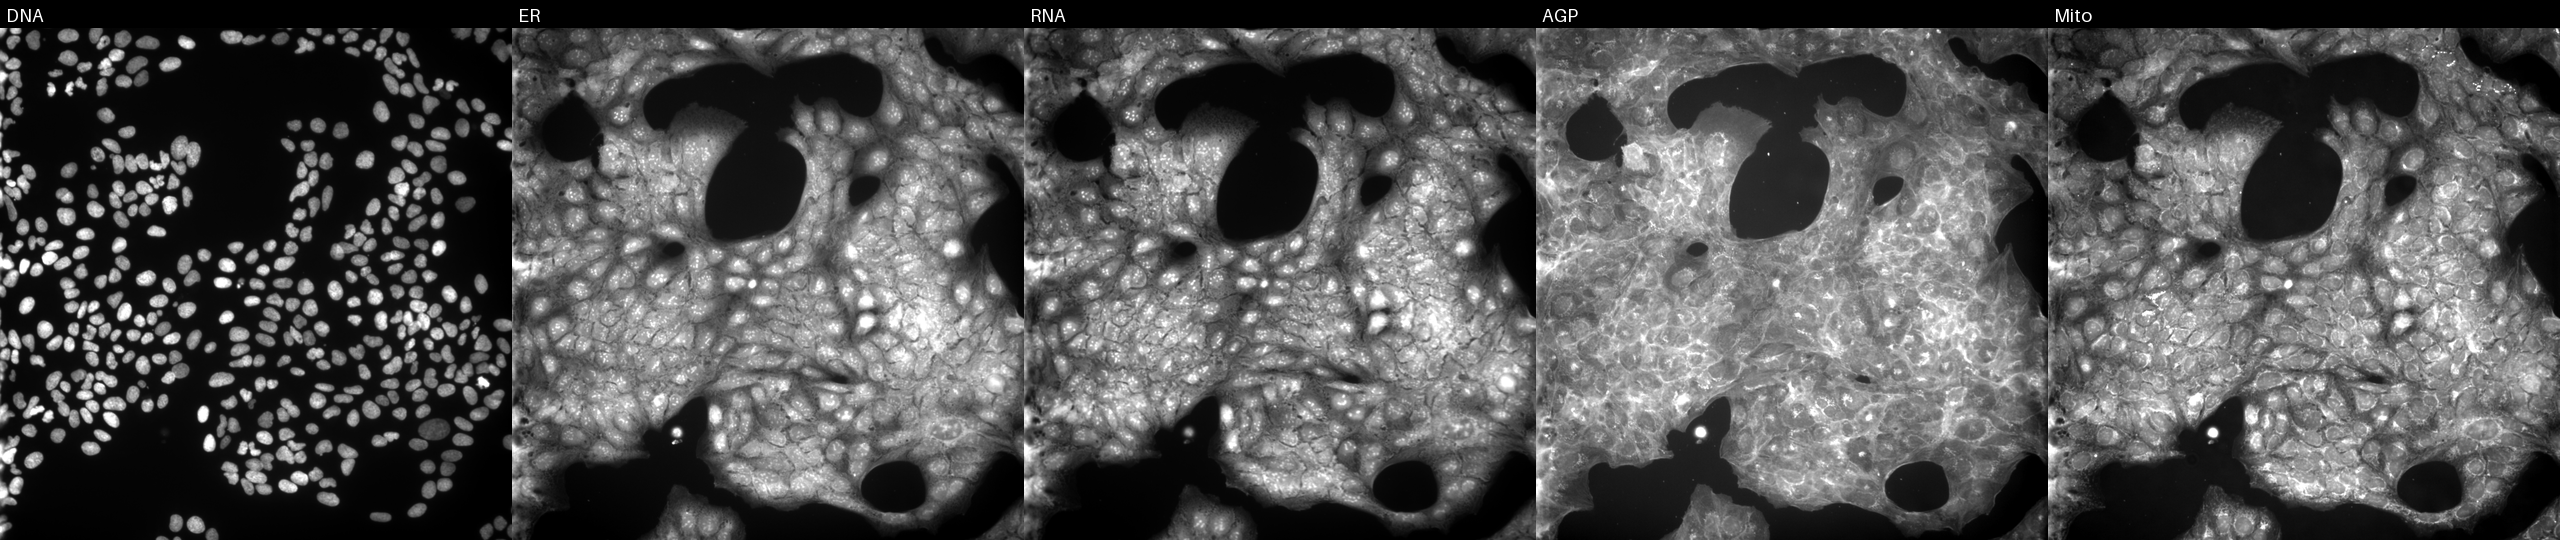
Five-channel Cell Painting image of U2OS cells perturbed with a small-molecule compound (JUMP id JCP2022_033954). Panels show, left to right, DNA (nuclei); ER (endoplasmic reticulum); RNA (nucleoli and cytoplasmic RNA); AGP (actin cytoskeleton, Golgi, and plasma membrane); Mito (mitochondria). Source 9, plate GR00003381, well E25.